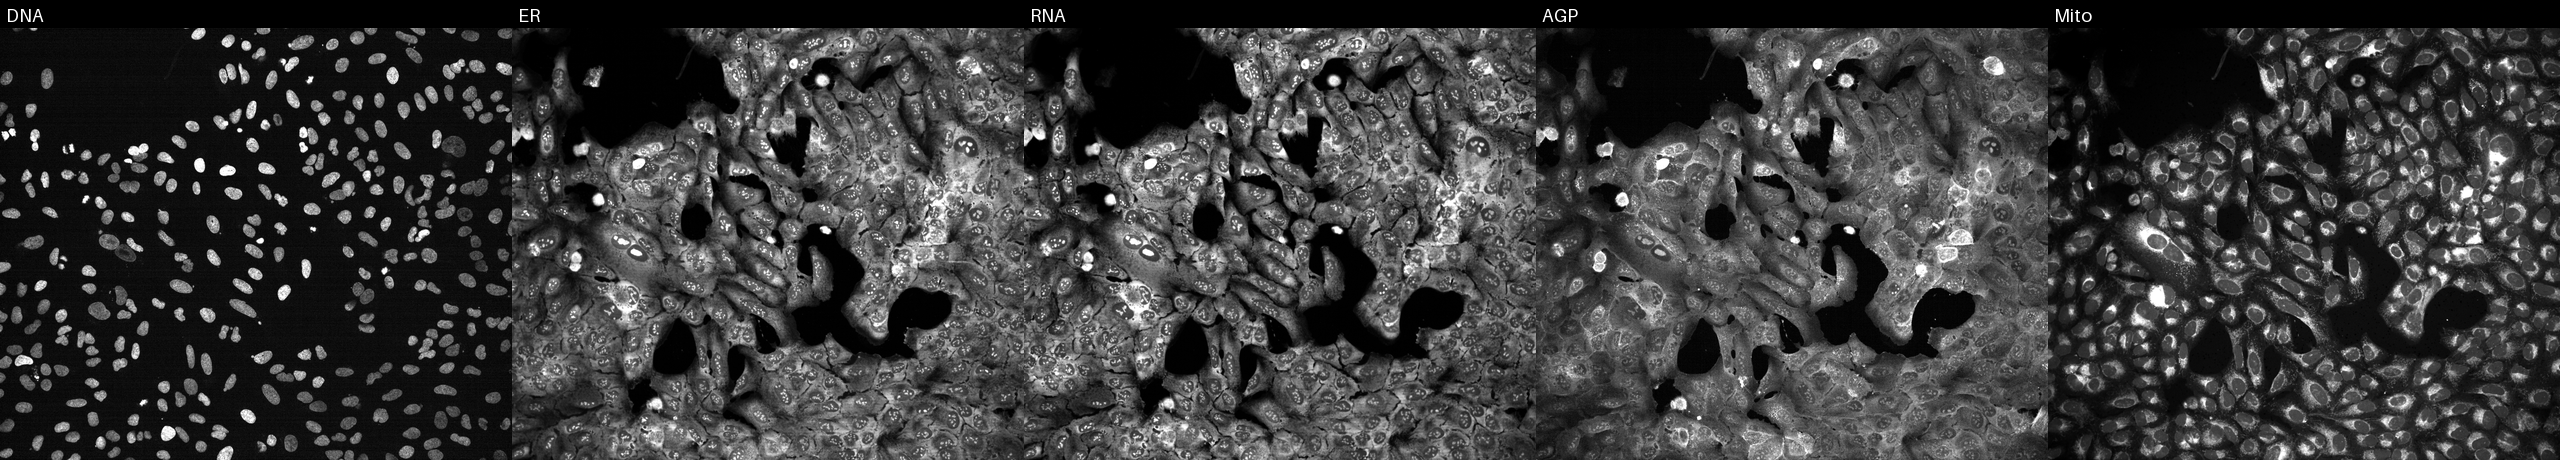
JUMP Cell Painting — CRISPR plate. U2OS cells following CRISPR knockout of TNFAIP8. Panels show, left to right, DNA (nuclei); ER (endoplasmic reticulum); RNA (nucleoli and cytoplasmic RNA); AGP (actin cytoskeleton, Golgi, and plasma membrane); Mito (mitochondria).